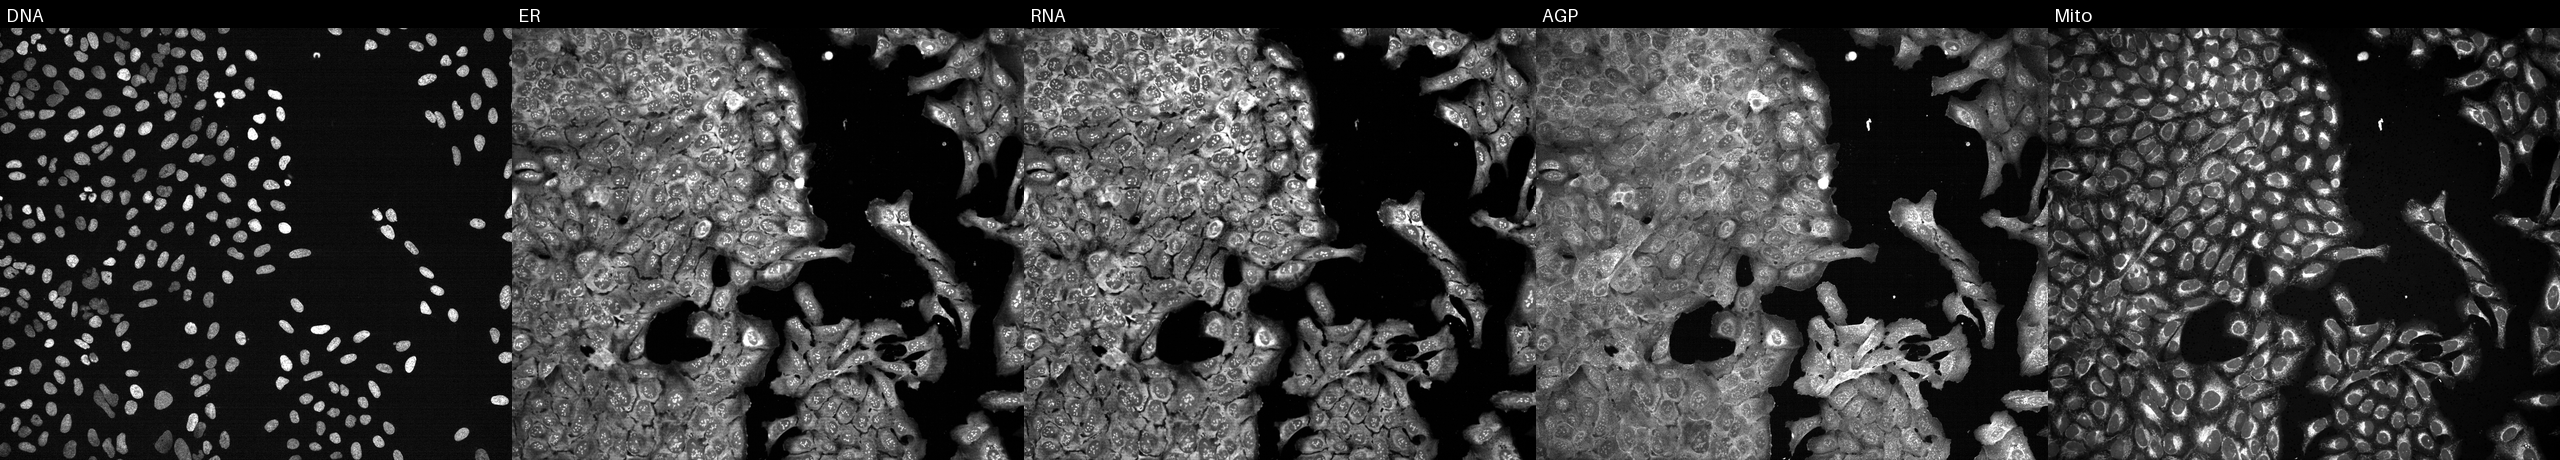
High-content fluorescence microscopy (Cell Painting). Cell line: U2OS. Perturbation: with no CRISPR guide (negative control) (JUMP id JCP2022_800001). The five panels, left to right, show Hoechst 33342, concanavalin A, SYTO 14, phalloidin and WGA, MitoTracker. Source 13, plate CP-CC9-R4-03, well J10.